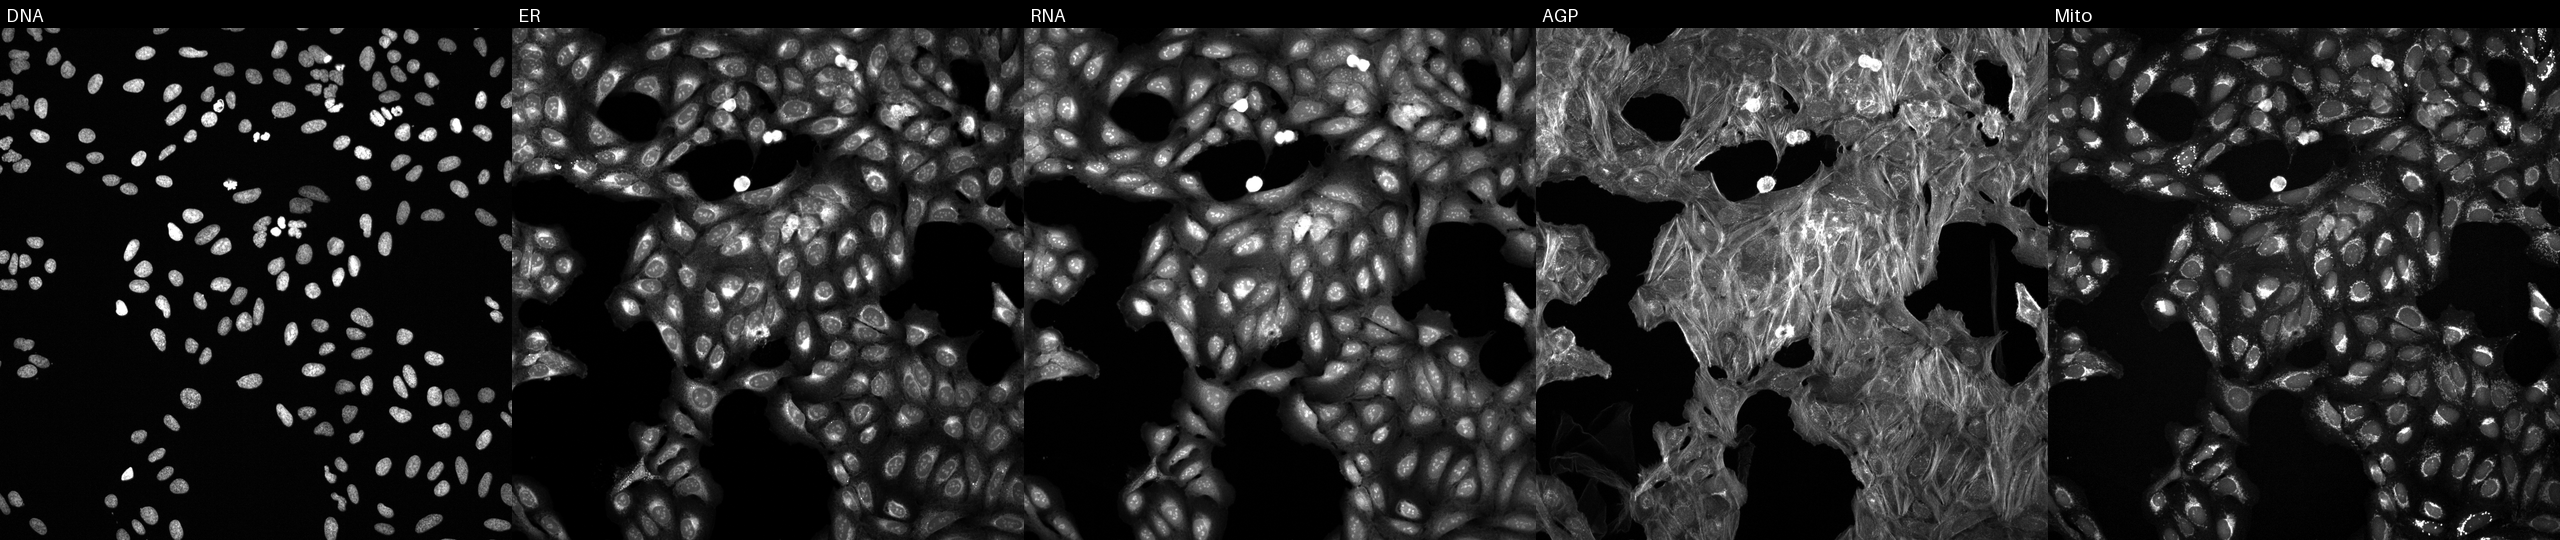
High-content fluorescence microscopy (Cell Painting). Cell line: U2OS. Perturbation: exposed to a small-molecule compound (InChIKey SQMWSBKSHWARHU-UHFFFAOYSA-N) (JUMP id JCP2022_084963). The five panels, left to right, show DNA (nuclei); ER (endoplasmic reticulum); RNA (nucleoli and cytoplasmic RNA); AGP (actin cytoskeleton, Golgi, and plasma membrane); Mito (mitochondria). Source 6, plate 110000293093, well E15.